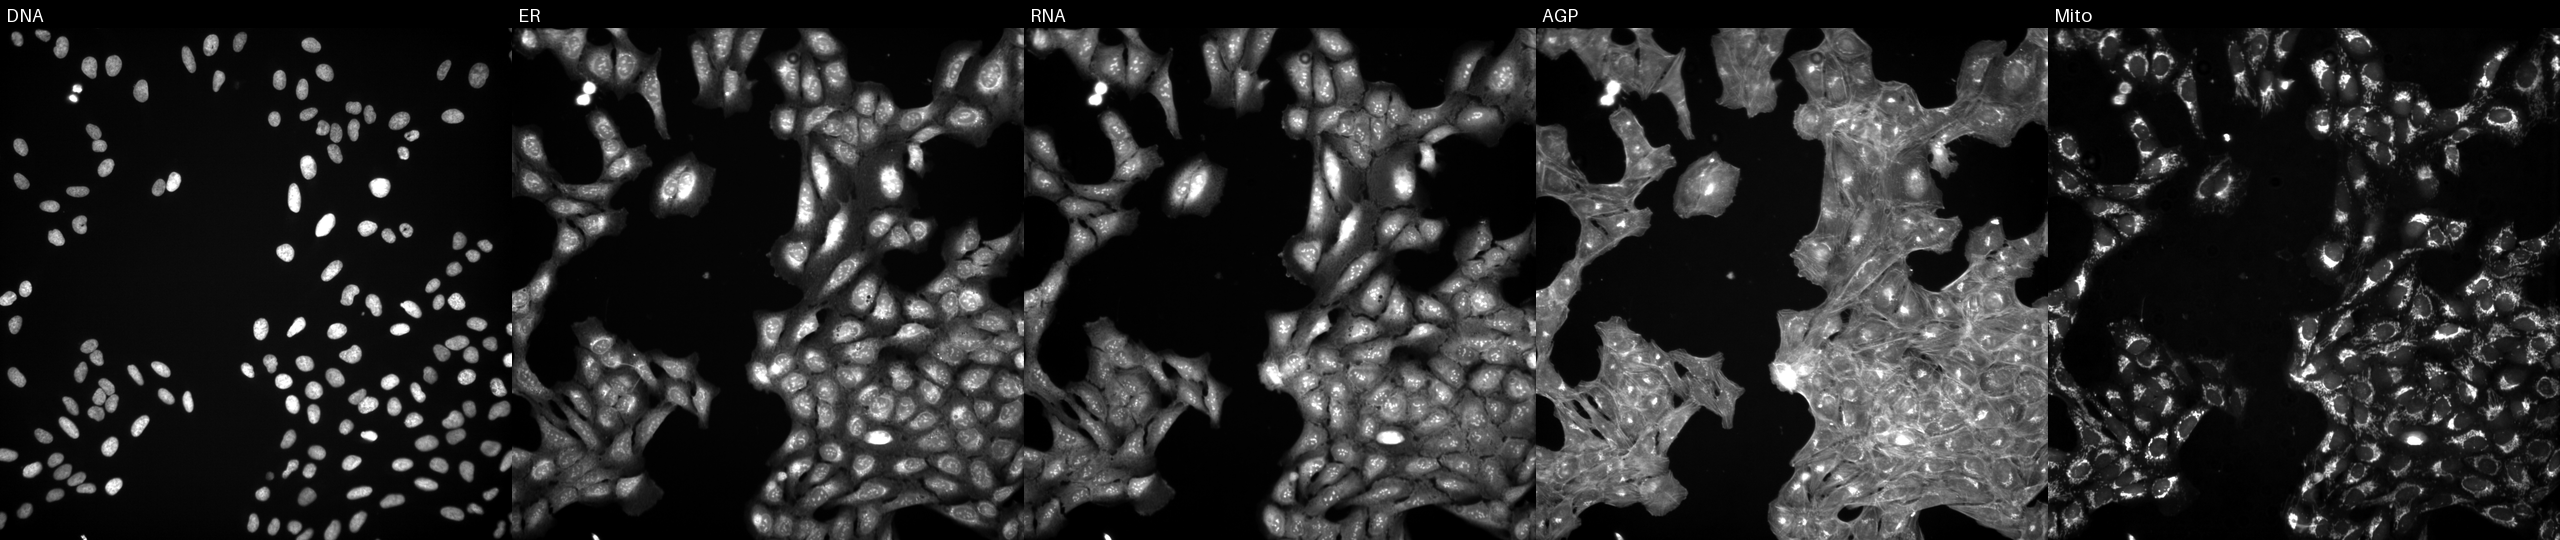
The five panels, left to right, show DNA, ER, RNA, AGP, and Mito. U2OS osteosarcoma cells perturbed with a small-molecule compound [SMILES: O=C(c1ccc(Cl)cc1)N(Cc1ccccc1)C1CCCCC1]. Cell Painting assay, JUMP-CP dataset.